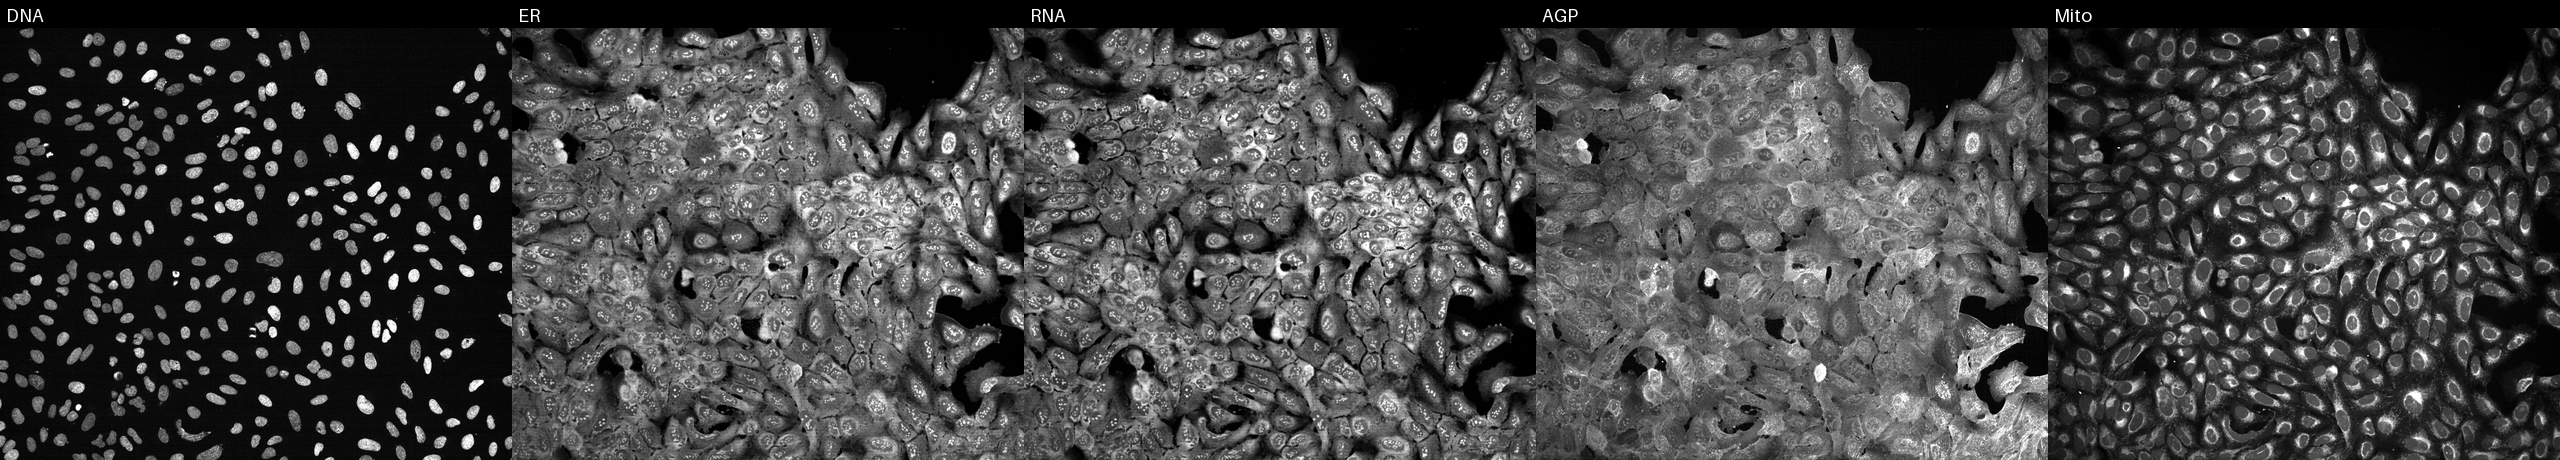
High-content fluorescence microscopy (Cell Painting). Cell line: U2OS. Perturbation: following CRISPR knockout of IBSP. The five panels, left to right, show Hoechst 33342, concanavalin A, SYTO 14, phalloidin and WGA, MitoTracker. Source 13, plate CP-CC9-R2-02, well J03.